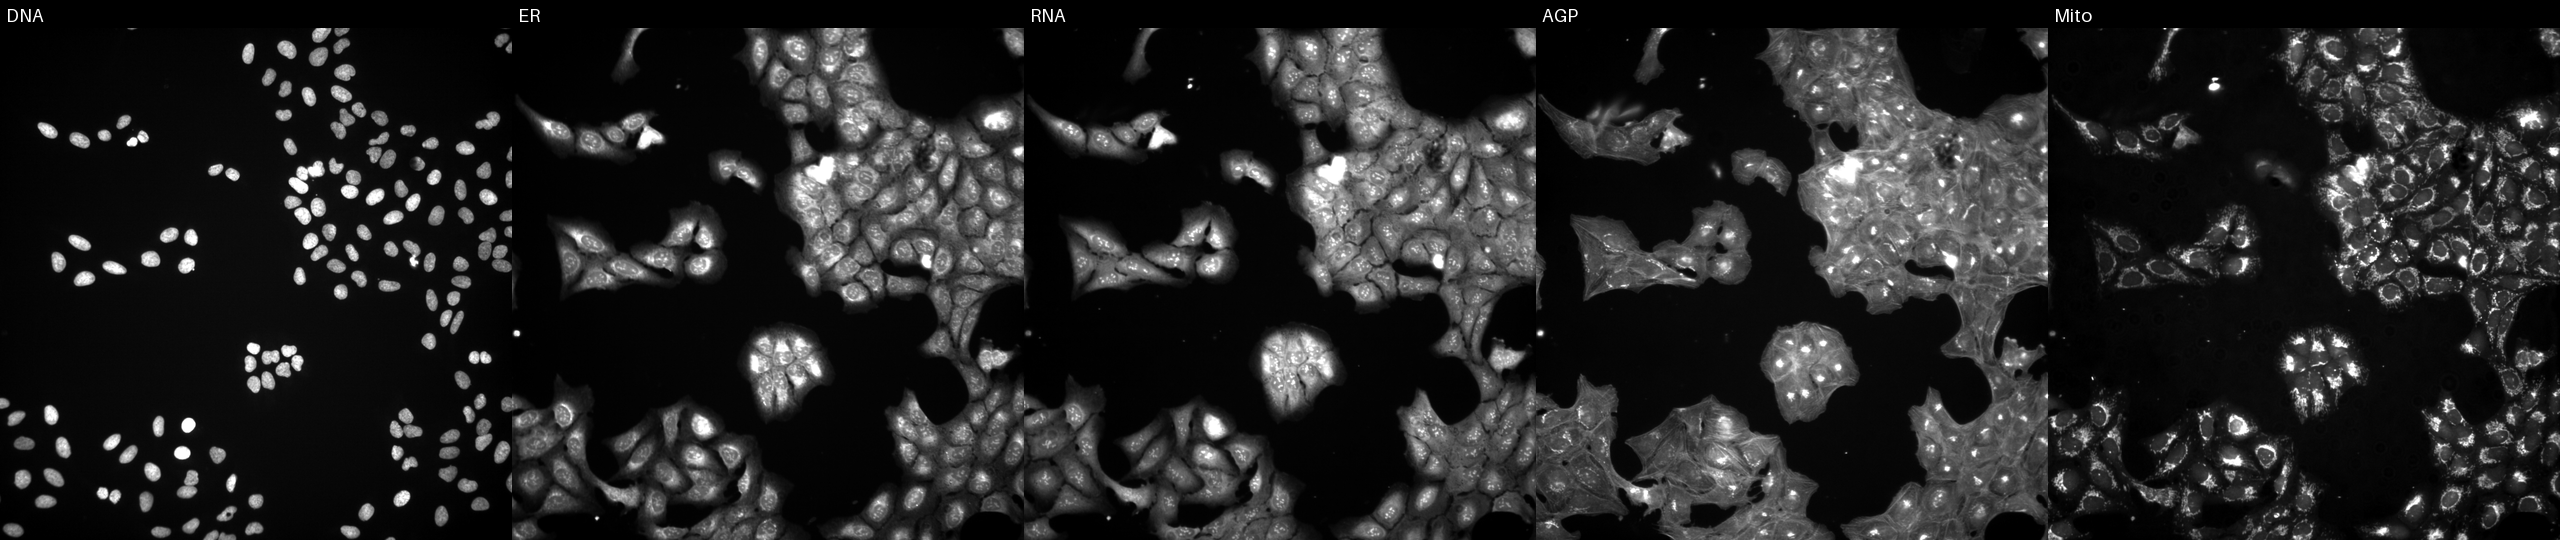
The five panels, left to right, show DNA (nuclei); ER (endoplasmic reticulum); RNA (nucleoli and cytoplasmic RNA); AGP (actin cytoskeleton, Golgi, and plasma membrane); Mito (mitochondria). U2OS osteosarcoma cells perturbed with a small-molecule compound (InChIKey NOJHDLWOKPFKPY-UHFFFAOYSA-N). Cell Painting assay, JUMP-CP dataset. Source 3, plate BR5867a3, well M22.